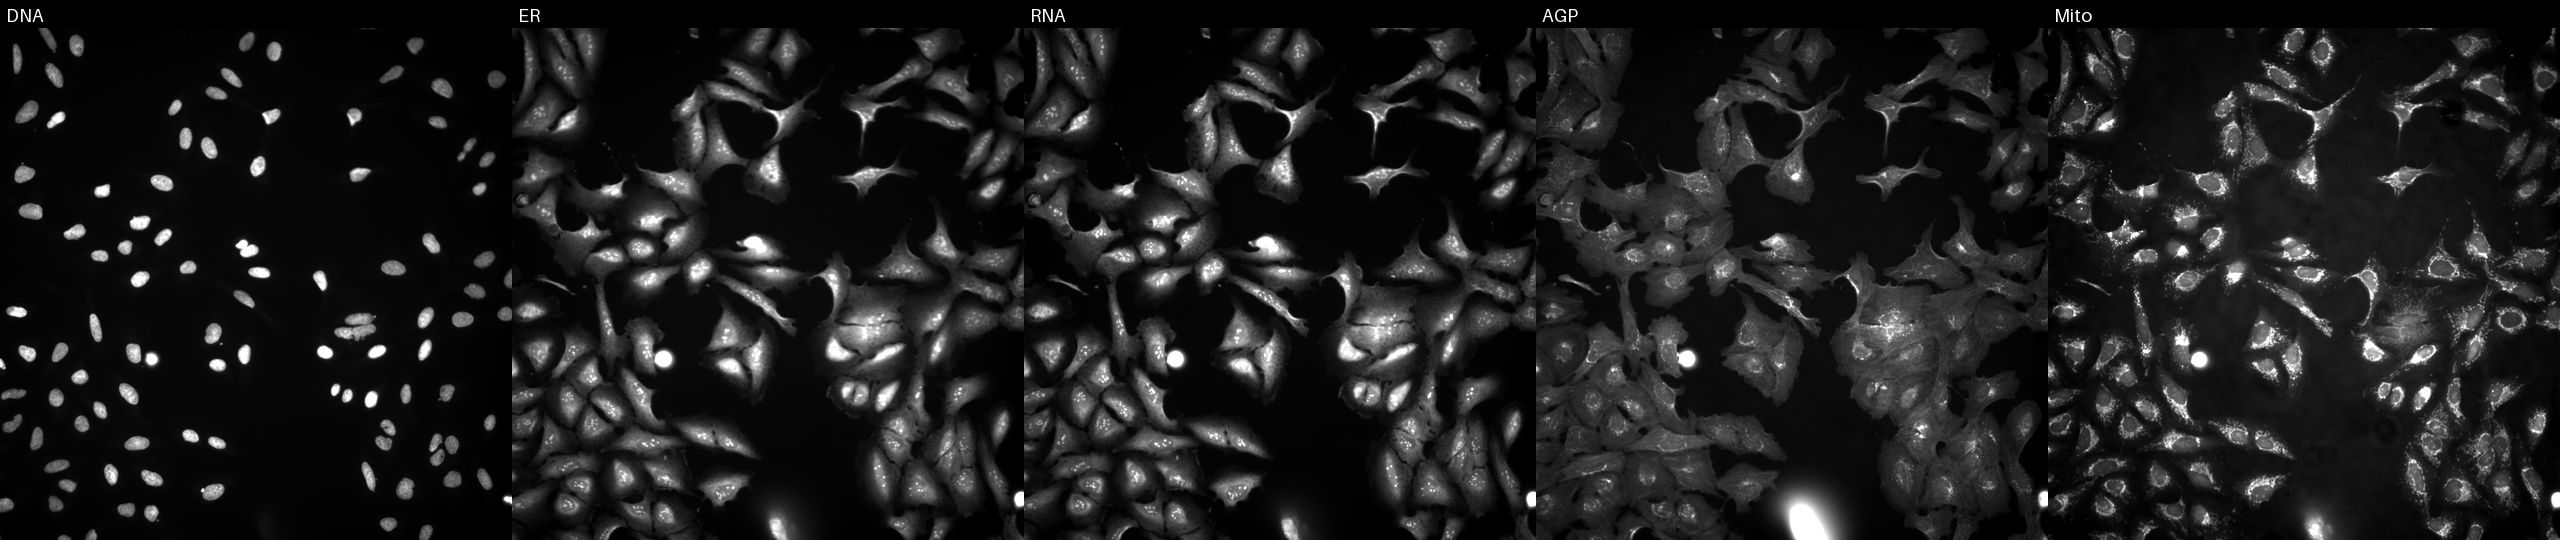
JUMP Cell Painting — ORF plate. U2OS cells transduced with an ORF construct for JMJD6 (JUMP id JCP2022_902566). Panels show, left to right, DNA (nuclei); ER (endoplasmic reticulum); RNA (nucleoli and cytoplasmic RNA); AGP (actin cytoskeleton, Golgi, and plasma membrane); Mito (mitochondria). Source 4, plate BR00117035, well F14.